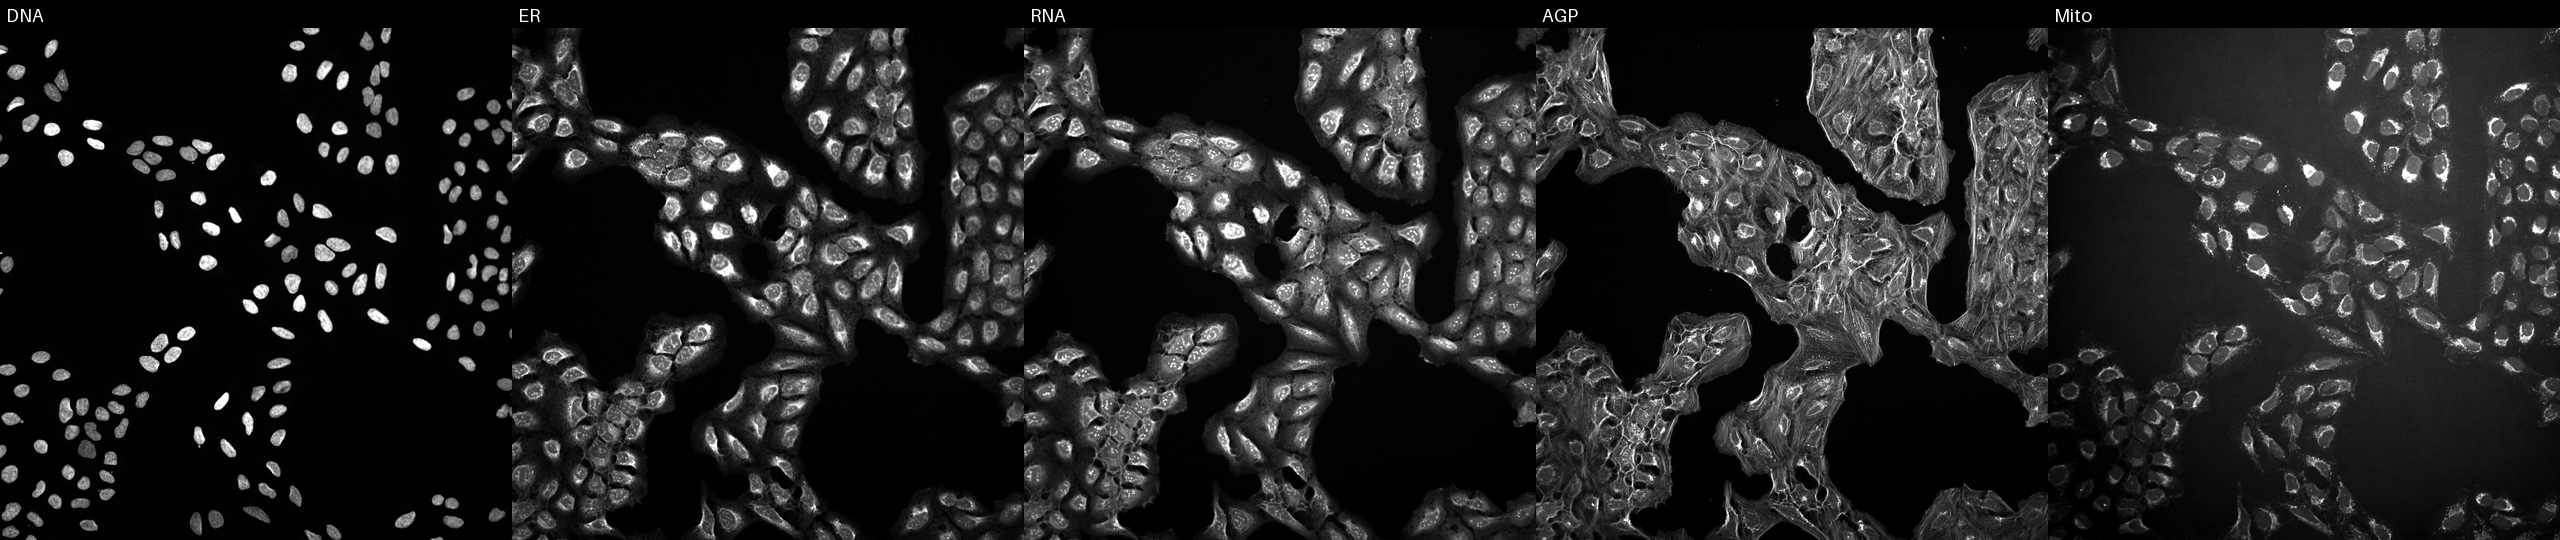
U2OS cells, Cell Painting assay, untreated (empty-well control). Panels show, left to right, DNA, ER, RNA, AGP, and Mito. Each panel is percentile-stretched 16-bit fluorescence. Source 10, plate Dest210531-152324, well B10.